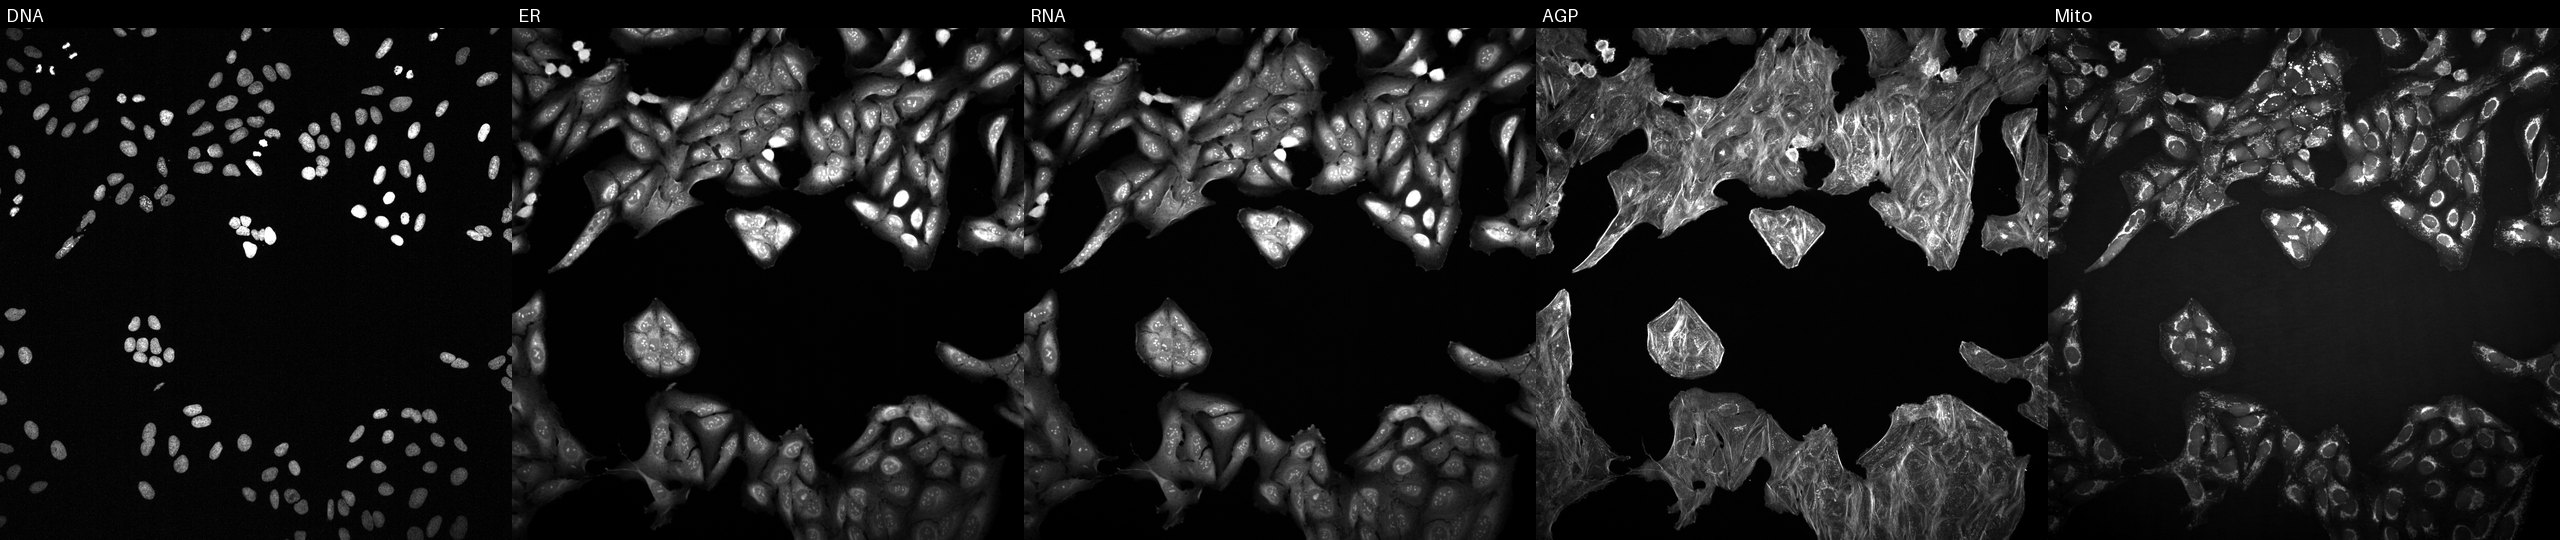
U2OS cells, Cell Painting assay, perturbed with a small-molecule compound (InChIKey UVQKXLGPVZXEOS-UHFFFAOYSA-N) (JUMP id JCP2022_091888). Panels show, left to right, DNA, ER, RNA, AGP, and Mito. Each panel is percentile-stretched 16-bit fluorescence. Source 2, plate 1053601756, well A17.